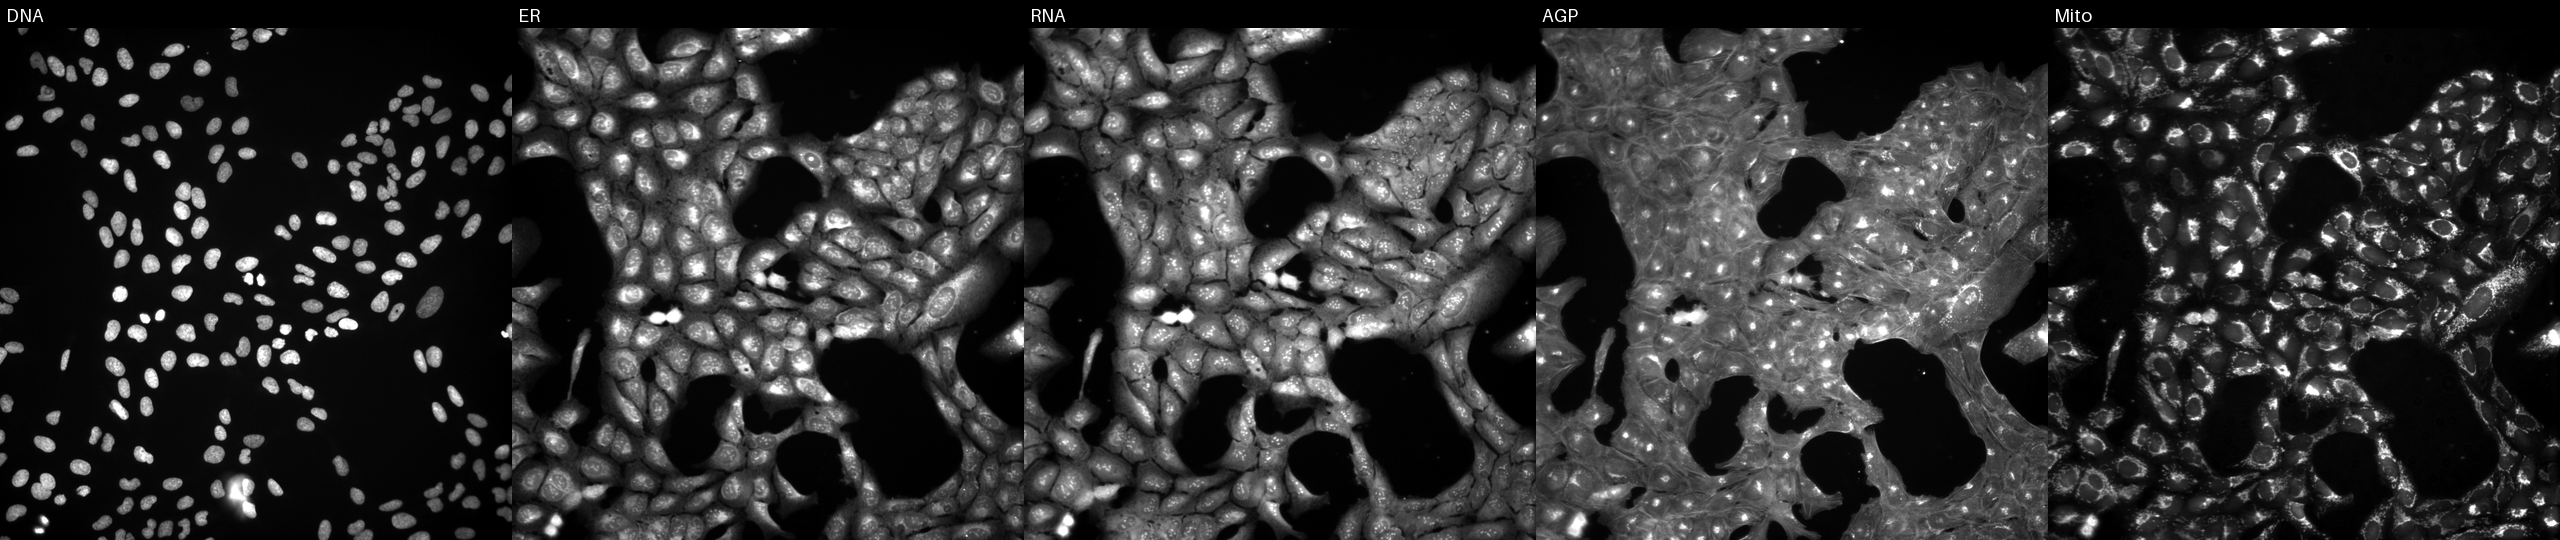
High-content fluorescence microscopy (Cell Painting). Cell line: U2OS. Perturbation: perturbed with a small-molecule compound (InChIKey BALIATPFOUBDIU-UHFFFAOYSA-N). The five panels, left to right, show DNA, ER, RNA, AGP, and Mito.